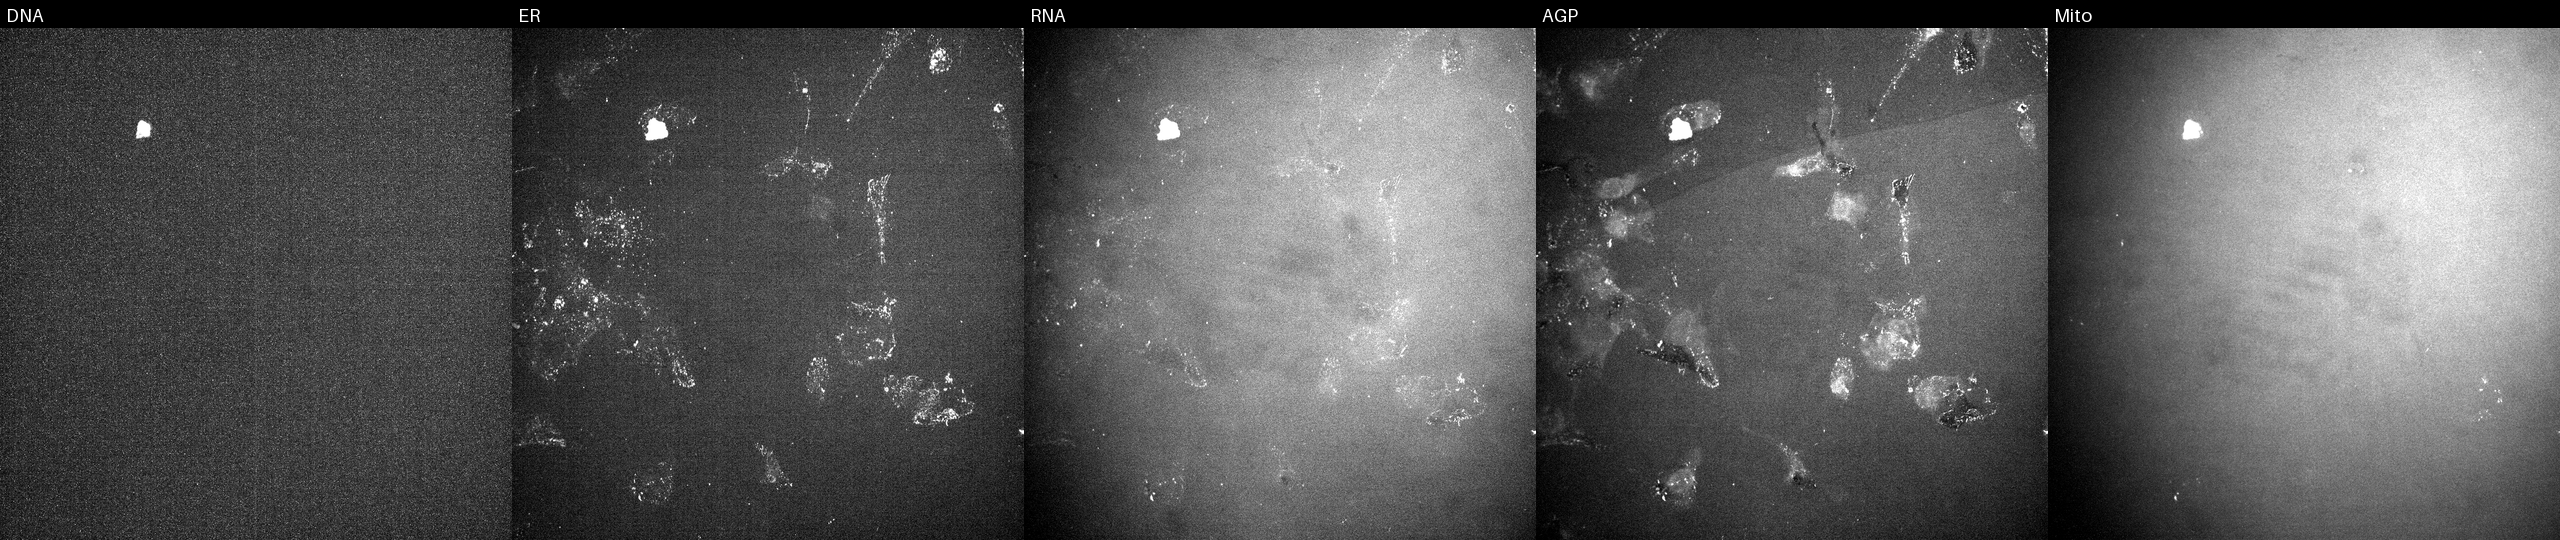
Five-channel Cell Painting image of U2OS cells exposed to a small-molecule compound (InChIKey LSFLAQVDISHMNB-UHFFFAOYSA-N) [SMILES: N=c1[nH]cnc2c1c(-c1cccc(OCc3ccccc3)c1)cn2C1CC(CN2CCCC2)C1]. The five panels, left to right, show DNA, ER, RNA, AGP, and Mito.